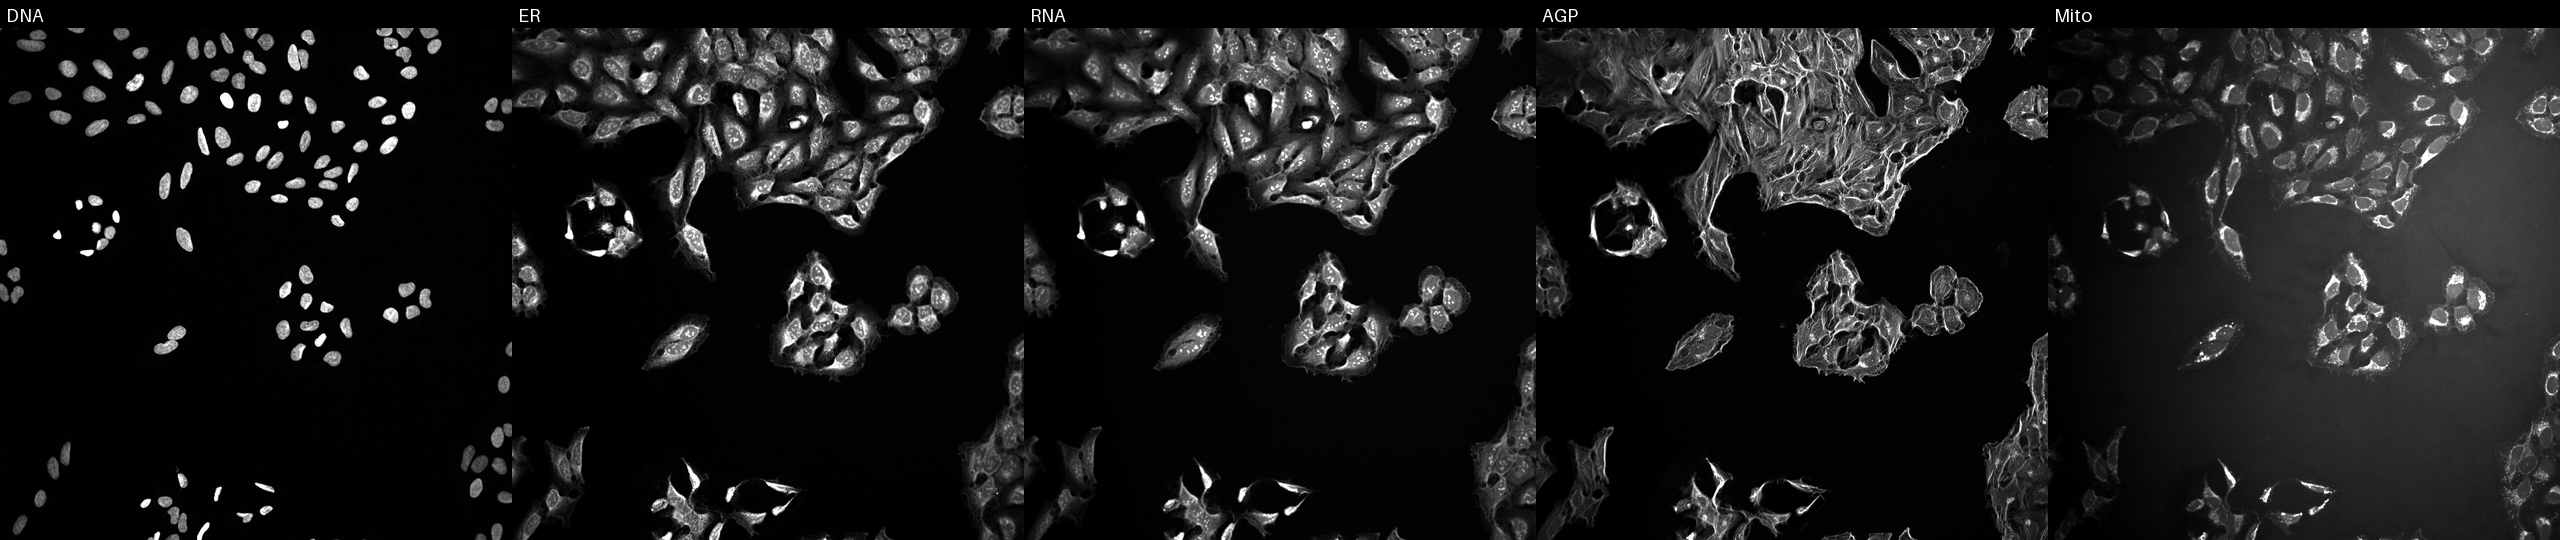
U2OS cells, Cell Painting assay, perturbed with a small-molecule compound (InChIKey UQNAFPHGVPVTAL-UHFFFAOYSA-N). Panels show, left to right, Hoechst 33342, concanavalin A, SYTO 14, phalloidin and WGA, MitoTracker. Each panel is percentile-stretched 16-bit fluorescence. Source 10, plate Dest210727-153003, well N23.